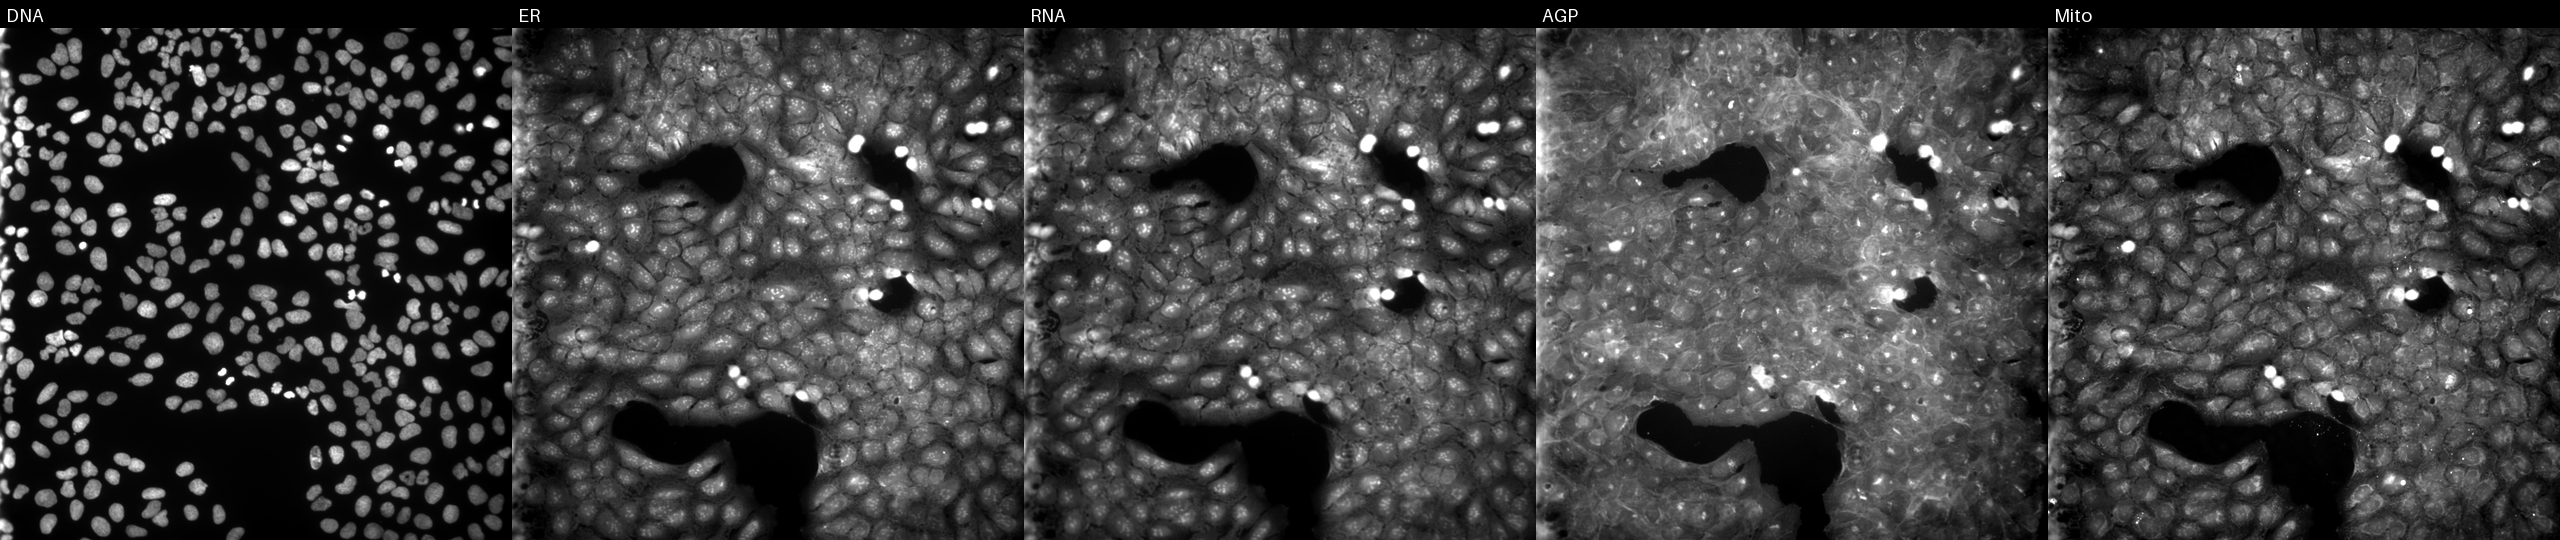
From left to right: Hoechst 33342, concanavalin A, SYTO 14, phalloidin and WGA, MitoTracker. U2OS osteosarcoma cells treated with quinidine (positive-control compound) (JUMP id JCP2022_050797). Cell Painting assay, JUMP-CP dataset. Source 9, plate GR00003382, well G25.